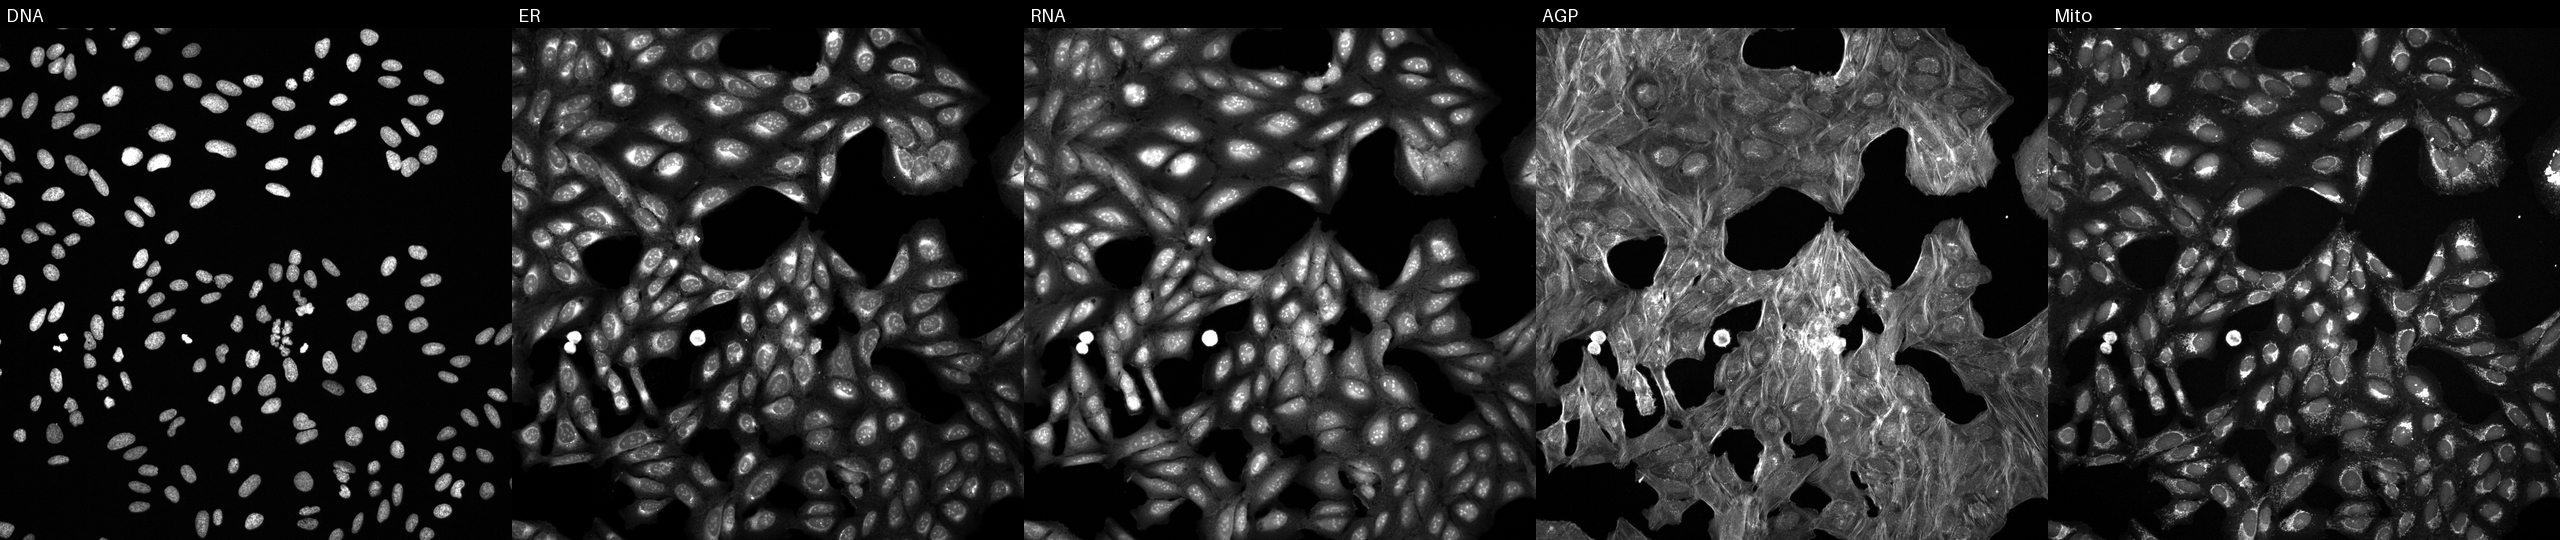
Channels (left→right): DNA (nuclei); ER (endoplasmic reticulum); RNA (nucleoli and cytoplasmic RNA); AGP (actin cytoskeleton, Golgi, and plasma membrane); Mito (mitochondria). U2OS osteosarcoma cells exposed to a small-molecule compound (InChIKey NLSSUSRERAMBTA-UHFFFAOYSA-N) (JUMP id JCP2022_059825). Cell Painting assay, JUMP-CP dataset. Source 6, plate 110000293093, well O19.